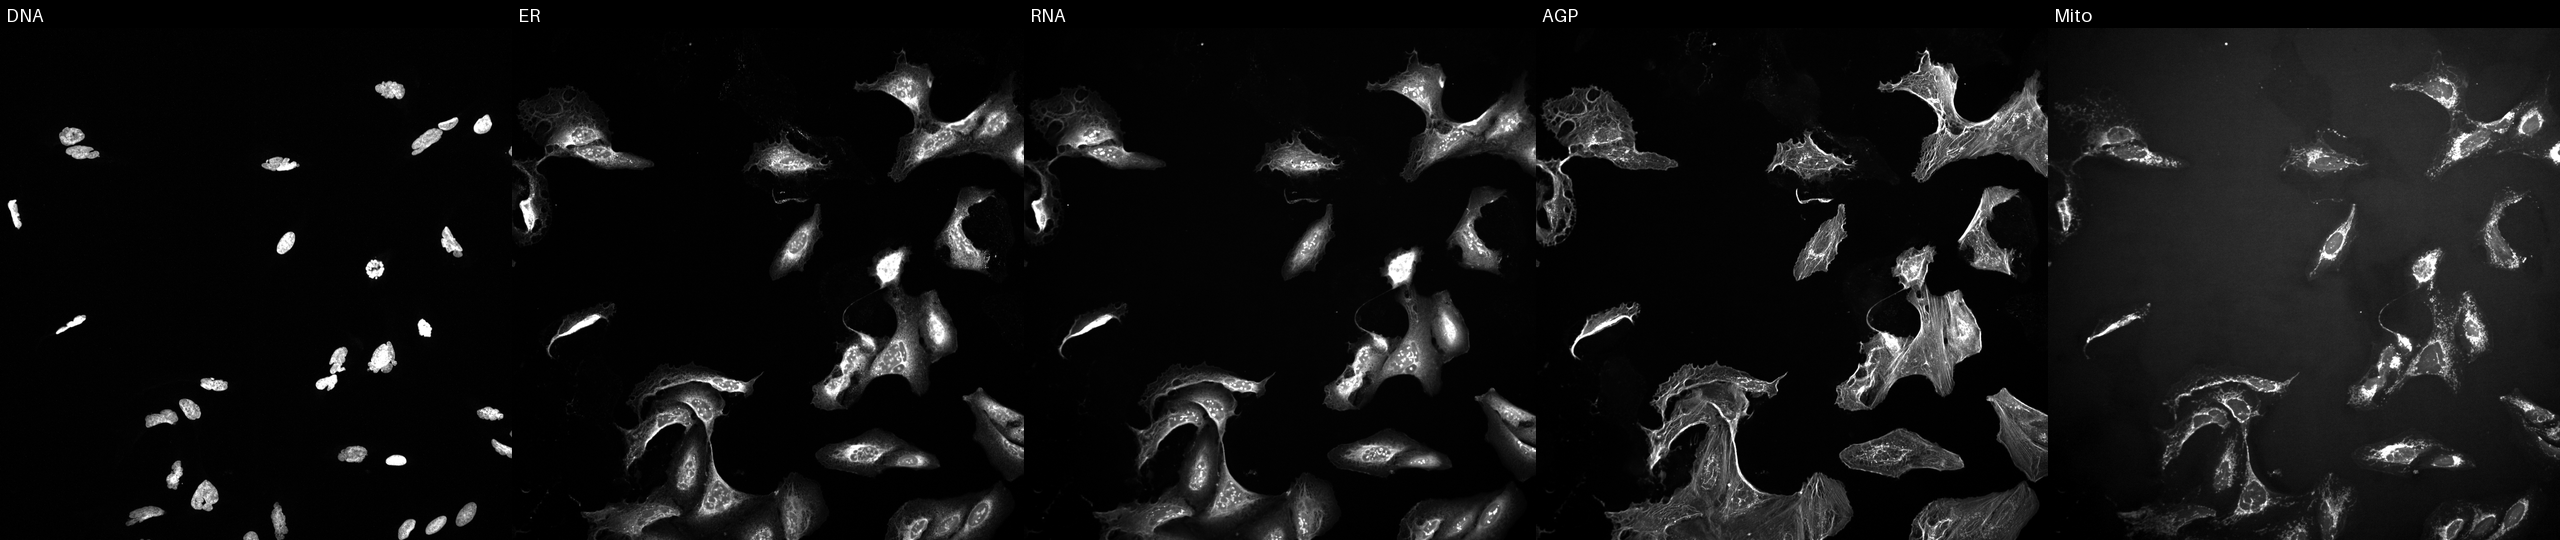
Channels (left→right): DNA (nuclei); ER (endoplasmic reticulum); RNA (nucleoli and cytoplasmic RNA); AGP (actin cytoskeleton, Golgi, and plasma membrane); Mito (mitochondria). U2OS osteosarcoma cells perturbed with a small-molecule compound (InChIKey GQXSULRYFDAMOO-UHFFFAOYSA-N) (JUMP id JCP2022_027206). Cell Painting assay, JUMP-CP dataset.